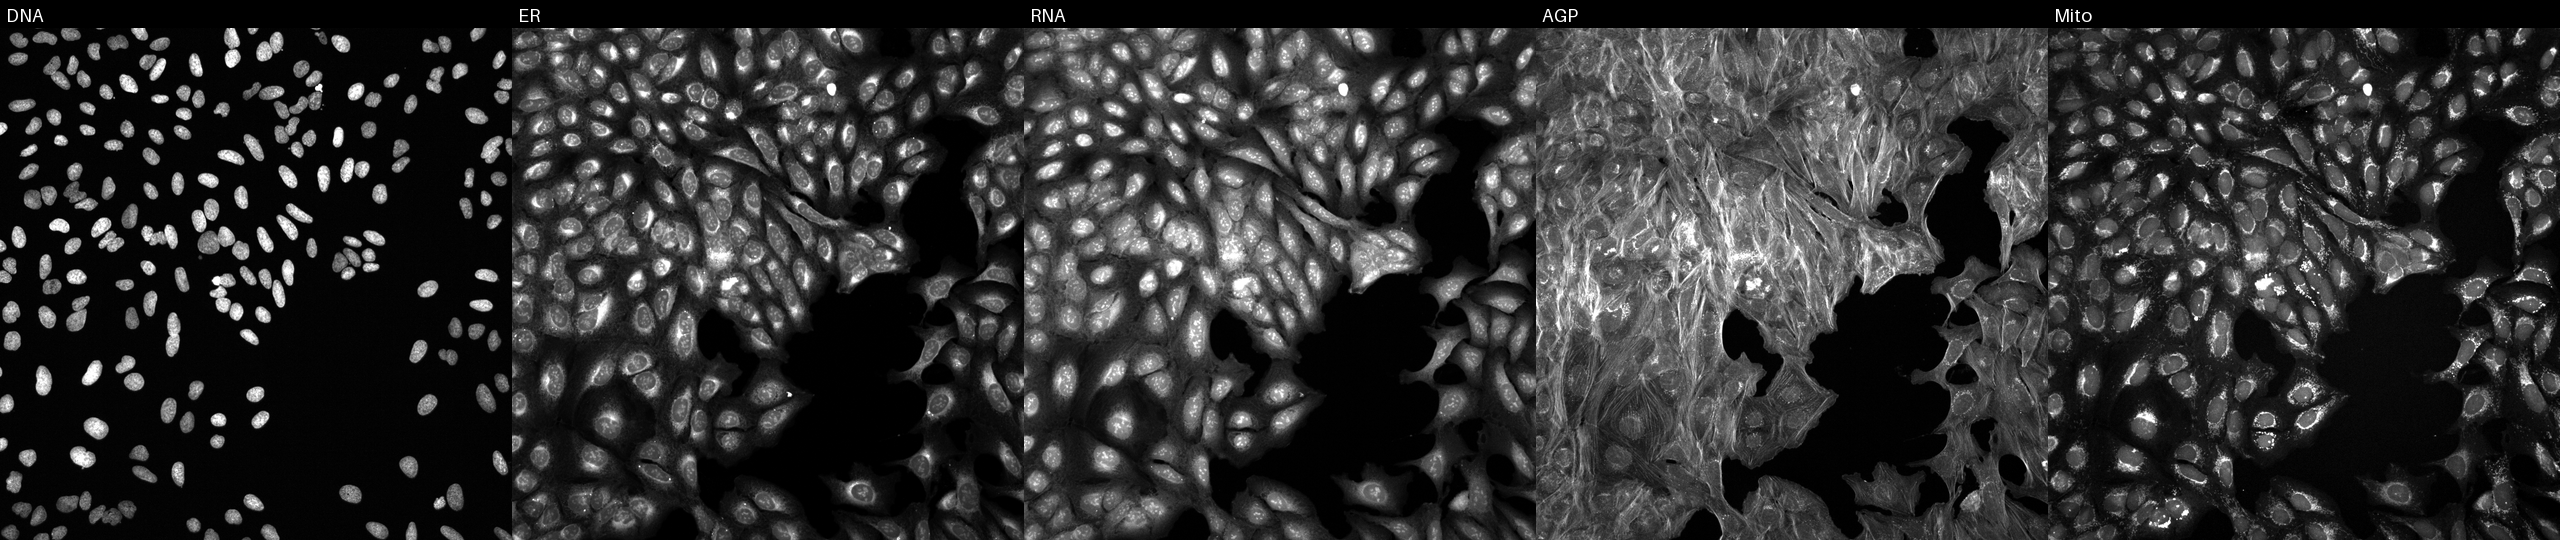
JUMP Cell Painting — TARGET2 plate. U2OS cells exposed to DMSO alone as a negative control. From left to right: DNA (nuclei); ER (endoplasmic reticulum); RNA (nucleoli and cytoplasmic RNA); AGP (actin cytoskeleton, Golgi, and plasma membrane); Mito (mitochondria).